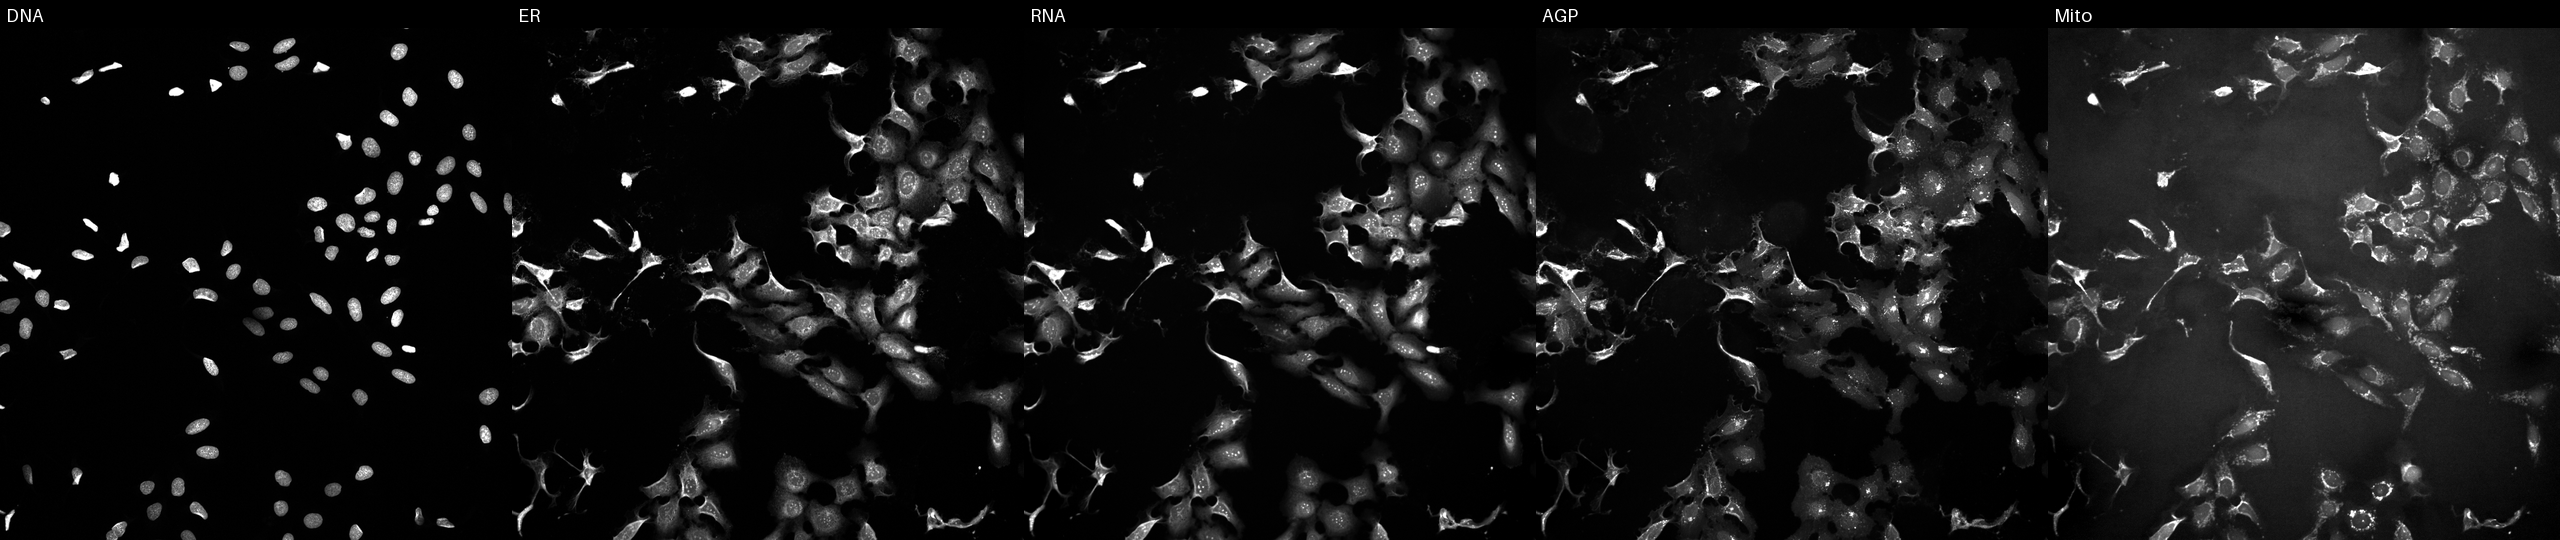
U2OS cells, Cell Painting assay, treated with FK-866 (positive-control compound) (JUMP id JCP2022_046054). The five panels, left to right, show Hoechst 33342, concanavalin A, SYTO 14, phalloidin and WGA, MitoTracker. Each panel is percentile-stretched 16-bit fluorescence.